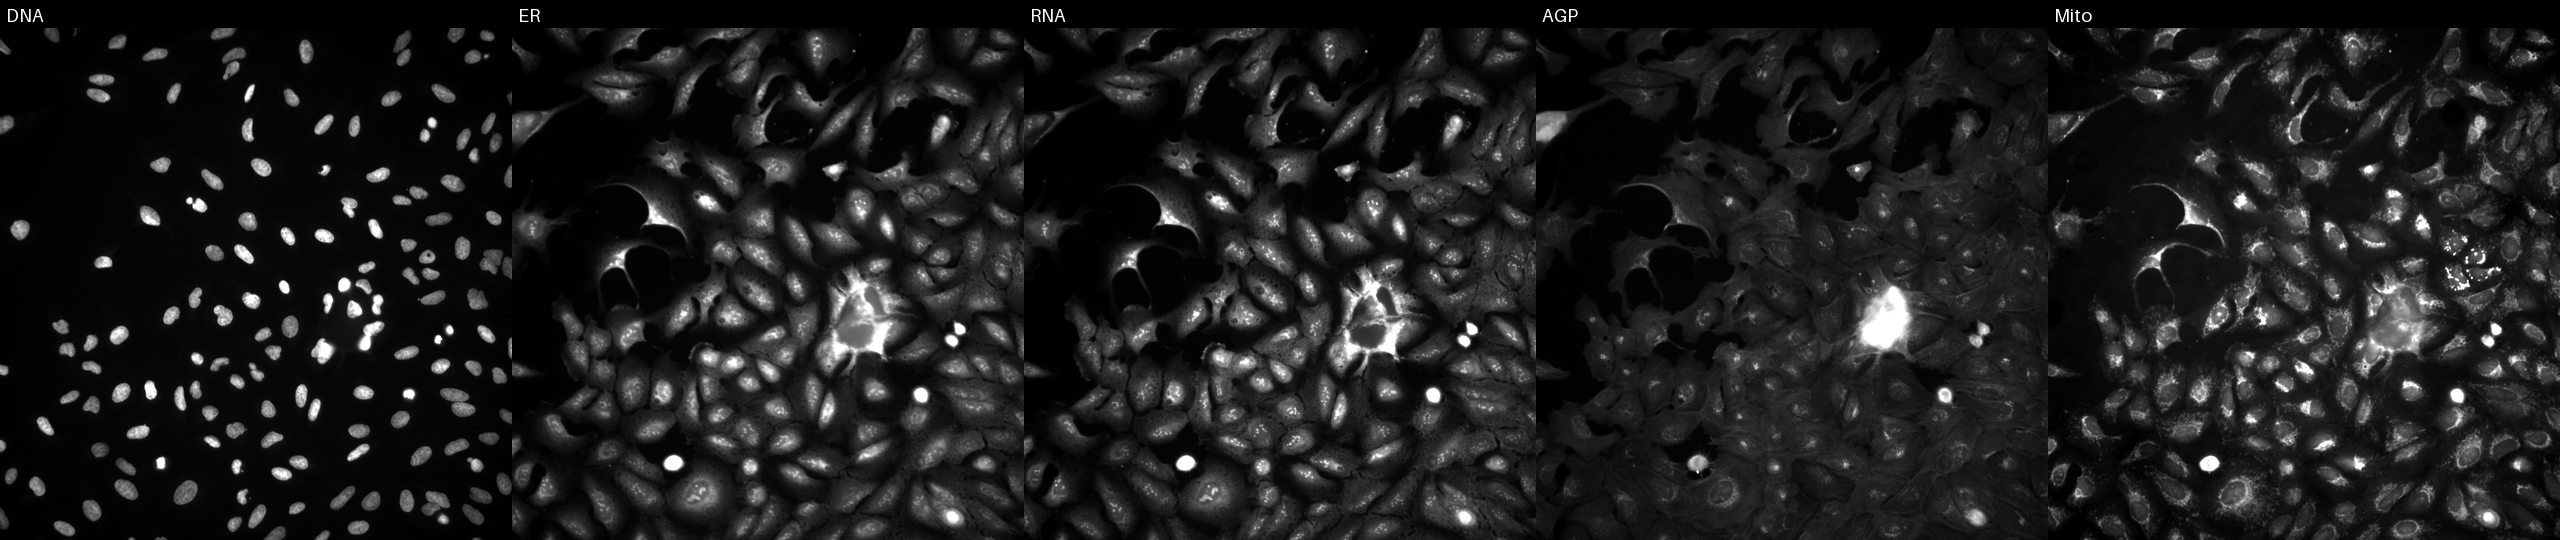
This image strip shows the five Cell Painting channels for a single field of U2OS cells with SFR1 overexpressed (ORF). From left to right: DNA (nuclei); ER (endoplasmic reticulum); RNA (nucleoli and cytoplasmic RNA); AGP (actin cytoskeleton, Golgi, and plasma membrane); Mito (mitochondria). Source 4, plate BR00124784, well O09.